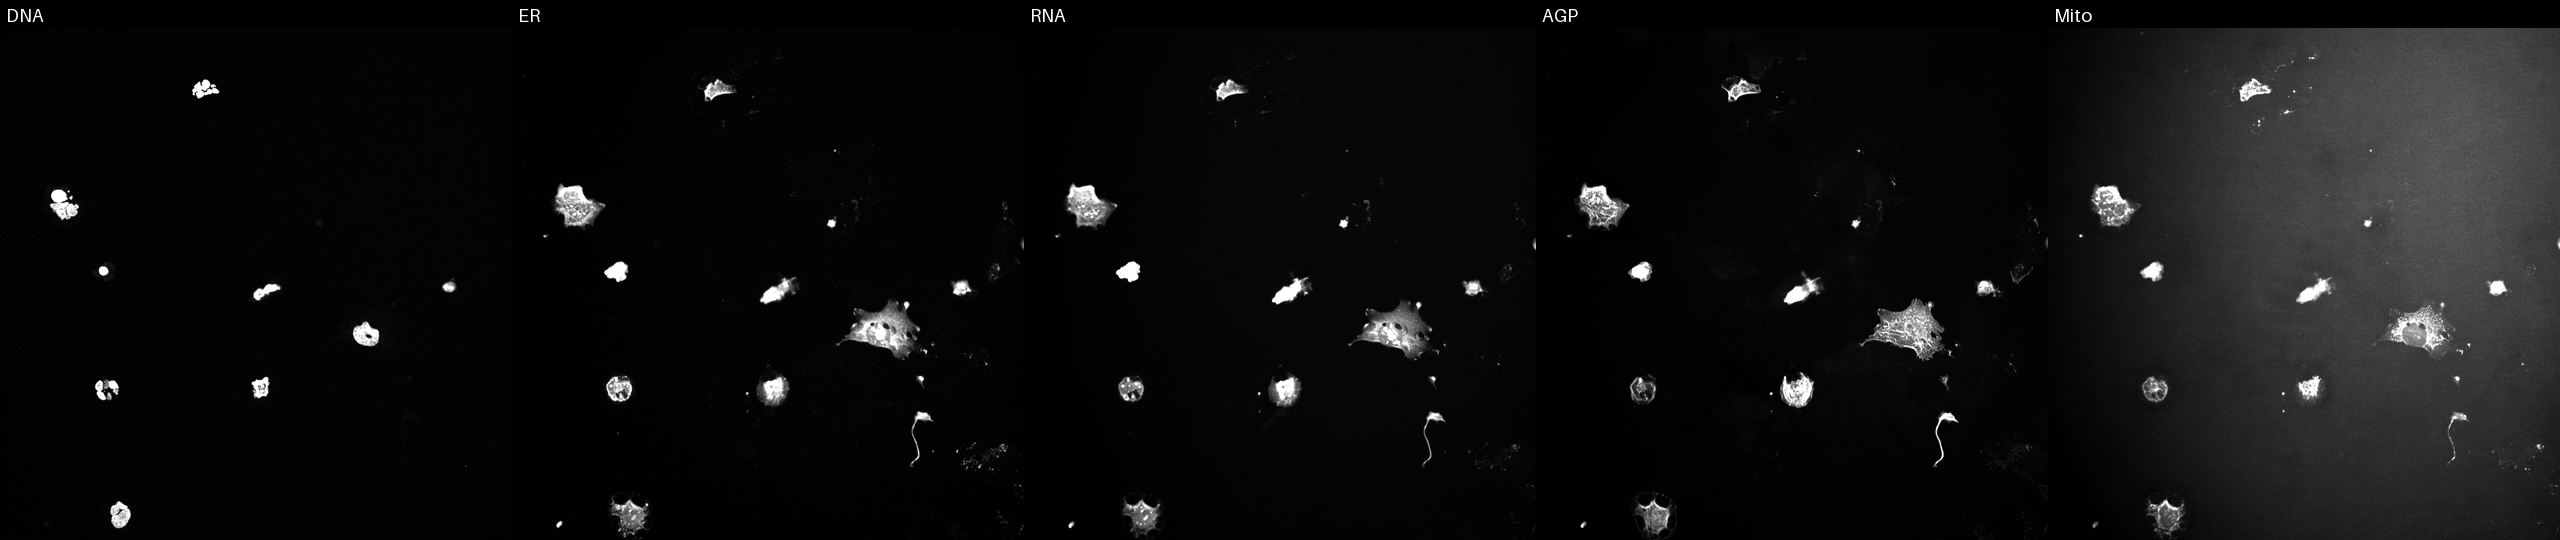
Channels (left→right): DNA, ER, RNA, AGP, and Mito. U2OS osteosarcoma cells exposed to a small-molecule compound (JUMP id JCP2022_033814). Cell Painting assay, JUMP-CP dataset.